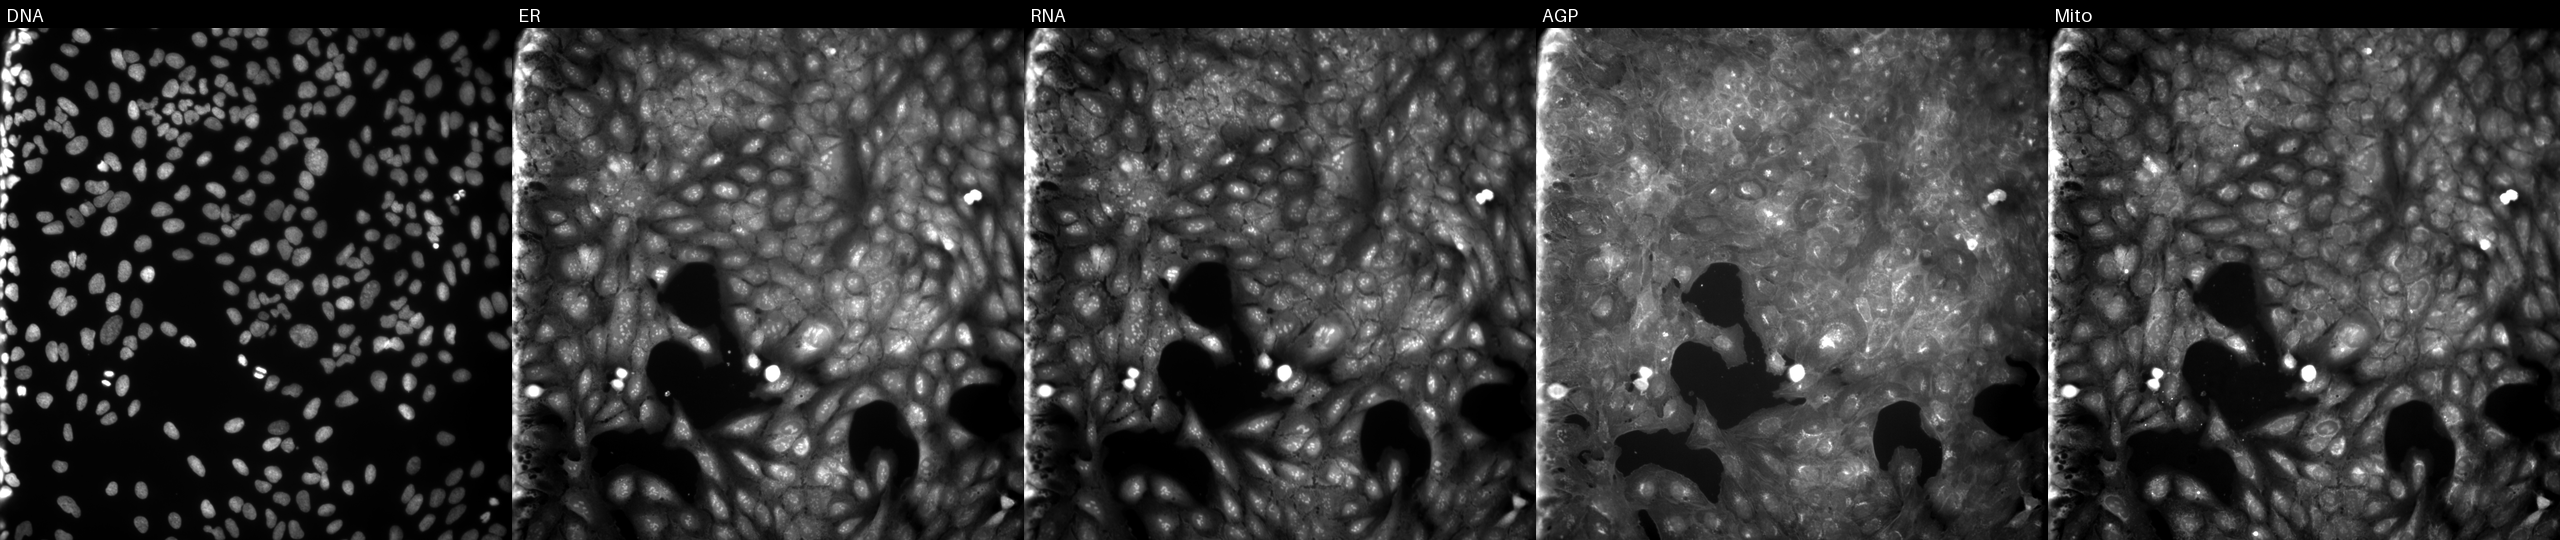
This image strip shows the five Cell Painting channels for a single field of U2OS cells treated with a small-molecule compound. From left to right: DNA, ER, RNA, AGP, and Mito. Source 9, plate GR00003381, well T09.